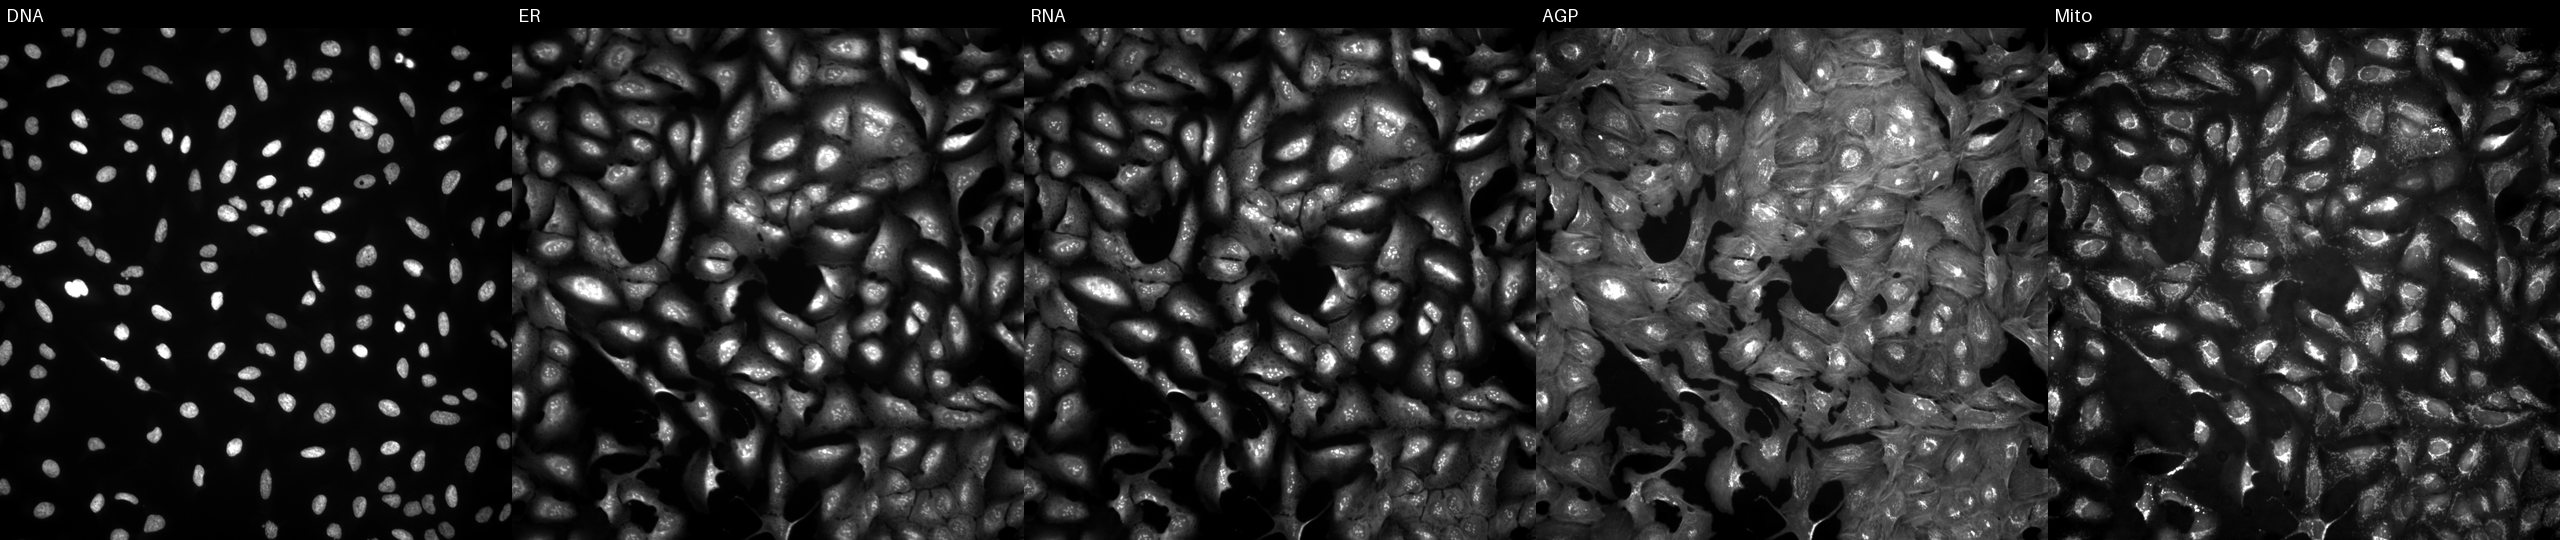
This image strip shows the five Cell Painting channels for a single field of U2OS cells with TWF1 overexpressed (ORF). From left to right: DNA (nuclei); ER (endoplasmic reticulum); RNA (nucleoli and cytoplasmic RNA); AGP (actin cytoskeleton, Golgi, and plasma membrane); Mito (mitochondria).